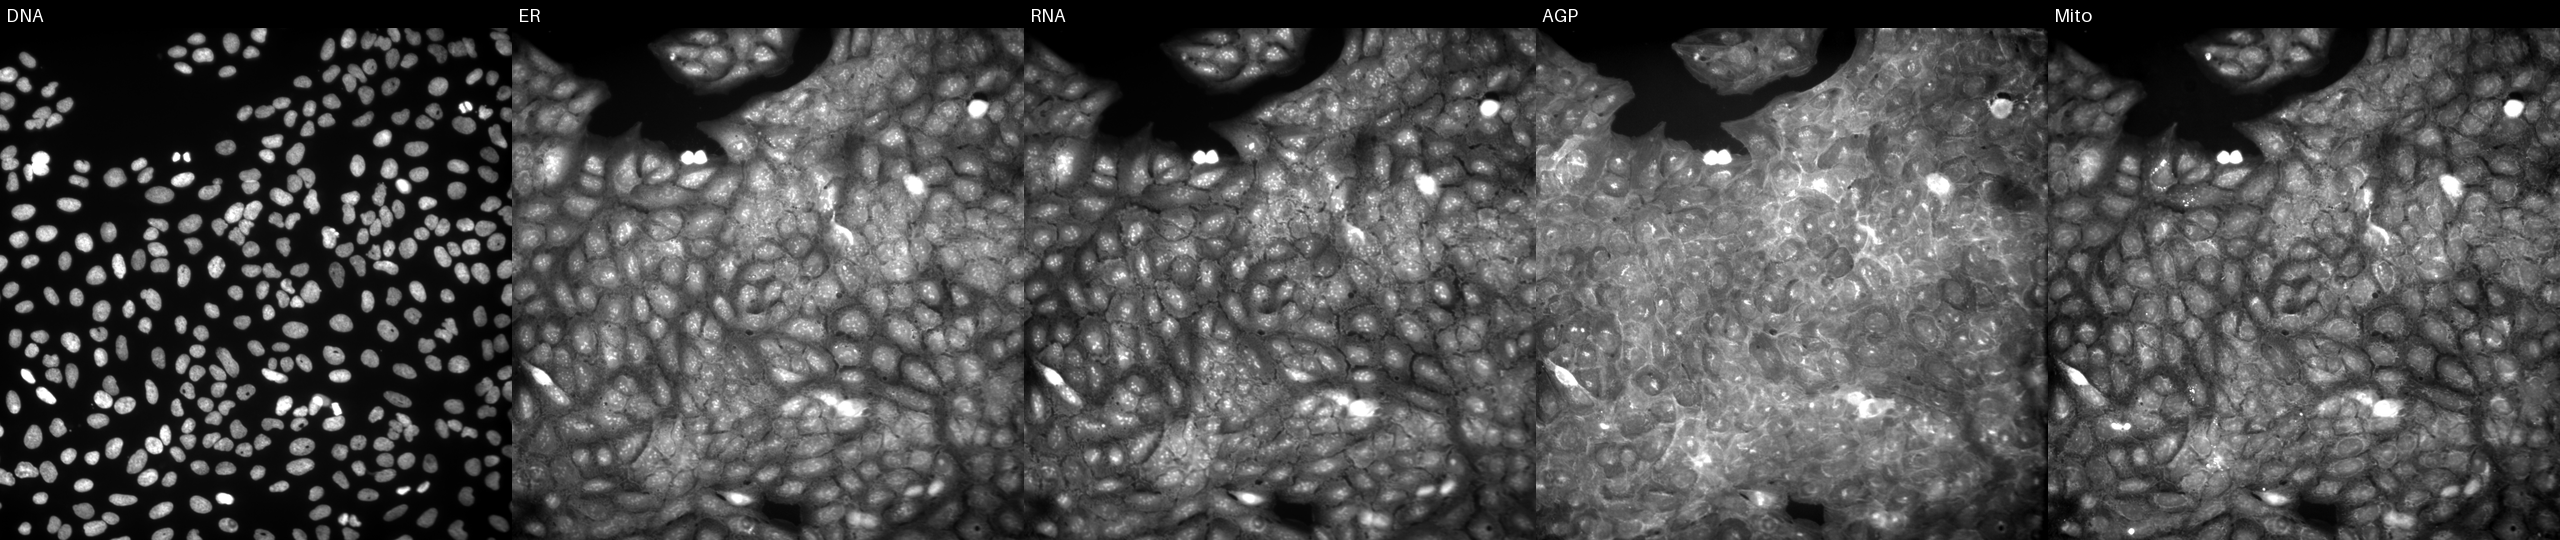
JUMP Cell Painting — COMPOUND plate. U2OS cells treated with a small-molecule compound (InChIKey OVQMLSGVAKAALW-UHFFFAOYSA-N) [SMILES: CC1=NN(C(=O)c2cccc(Cl)c2)C(O)(c2ccc(Cl)cc2)C1]. From left to right: DNA, ER, RNA, AGP, and Mito. Source 9, plate GR00003381, well AE30.